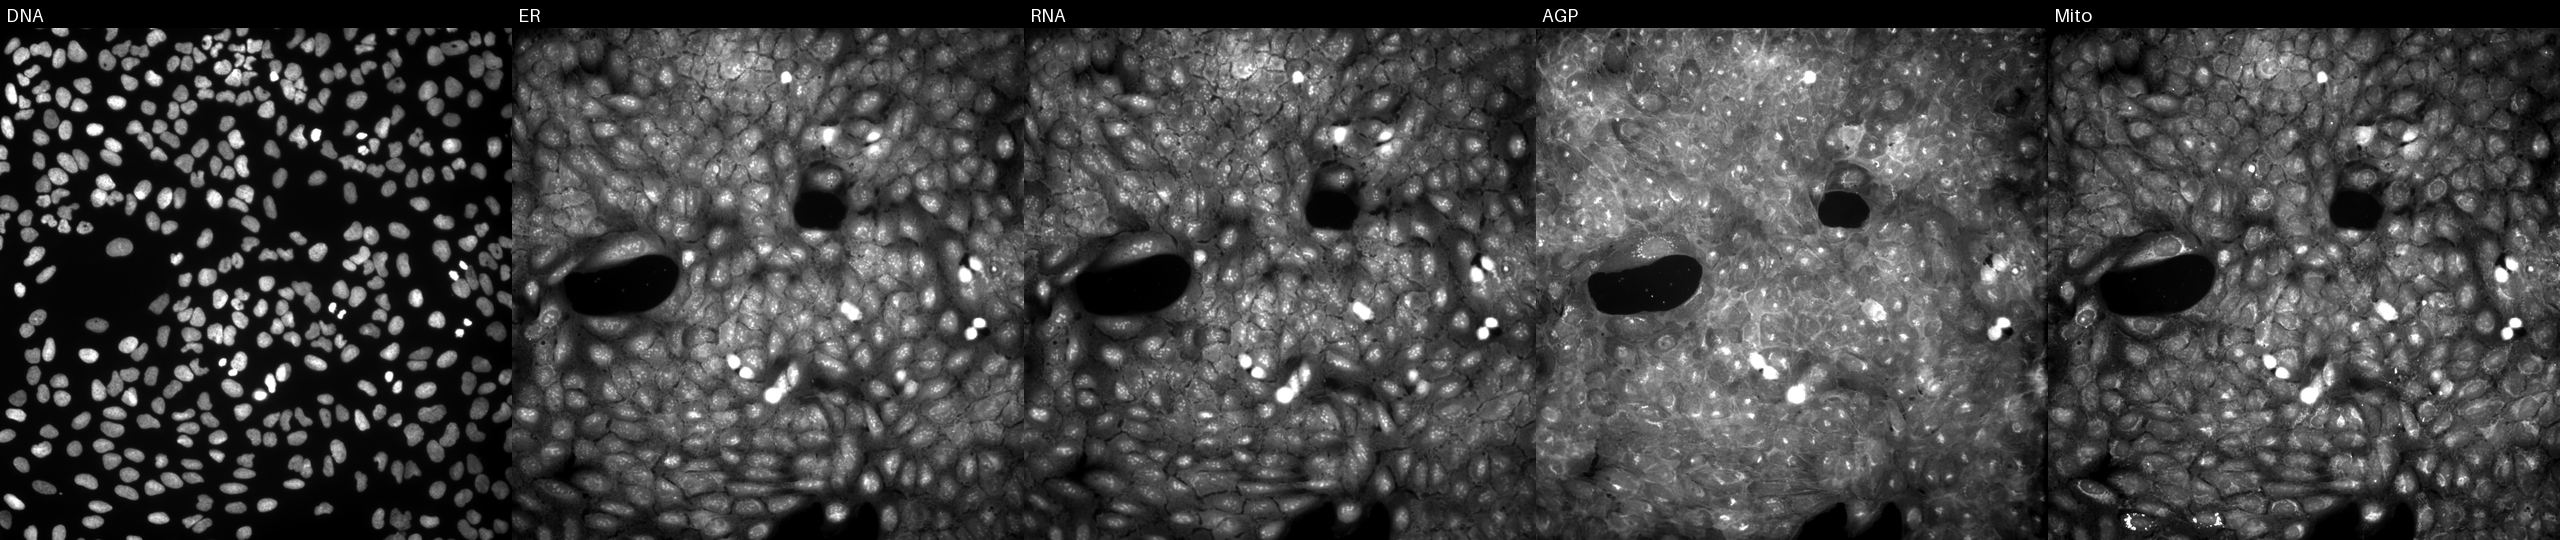
Channels (left→right): Hoechst 33342, concanavalin A, SYTO 14, phalloidin and WGA, MitoTracker. U2OS osteosarcoma cells exposed to DMSO alone as a negative control (JUMP id JCP2022_033924). Cell Painting assay, JUMP-CP dataset.